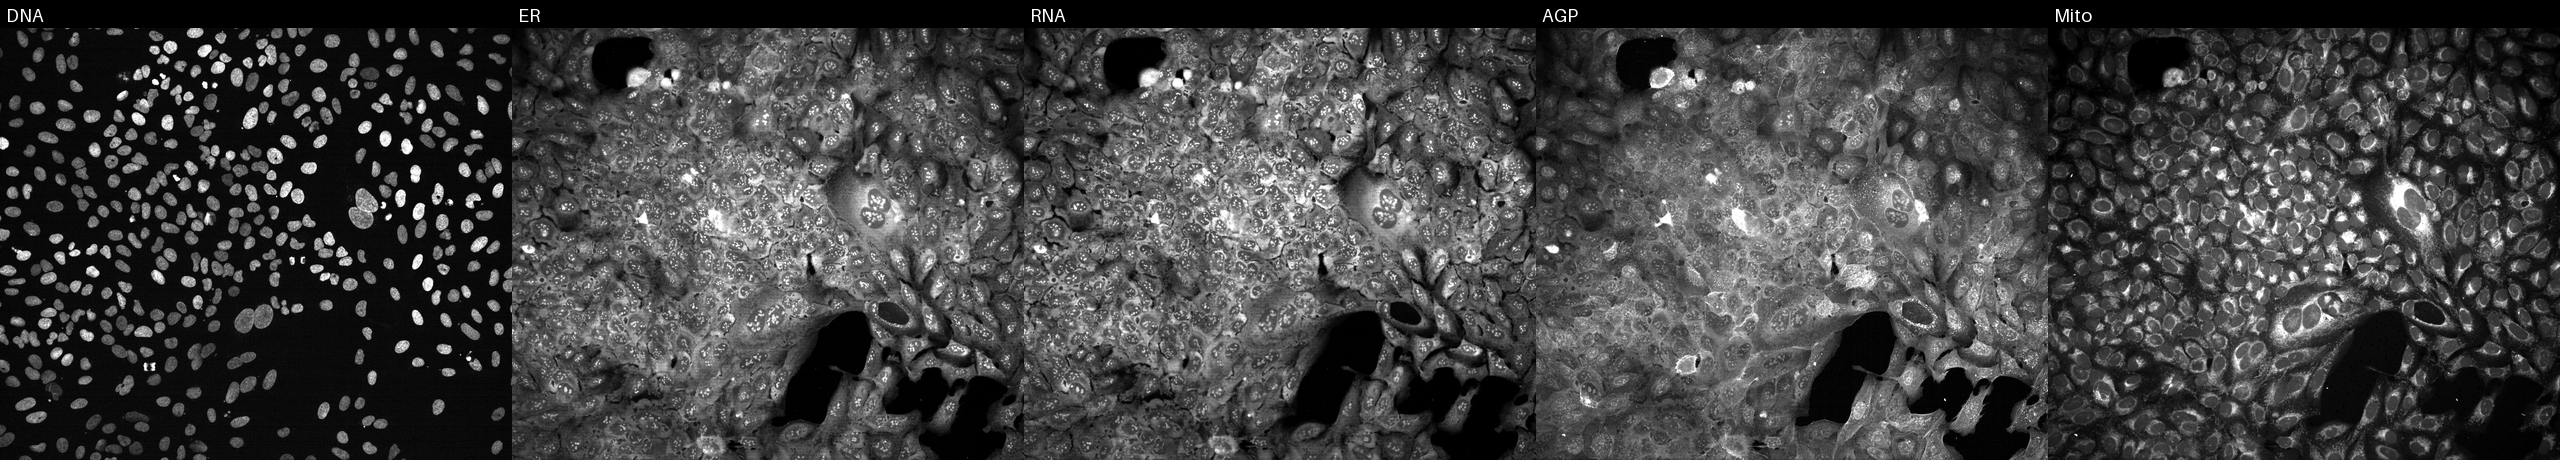
High-content fluorescence microscopy (Cell Painting). Cell line: U2OS. Perturbation: following CRISPR knockout of SDHB. Panels show, left to right, Hoechst 33342, concanavalin A, SYTO 14, phalloidin and WGA, MitoTracker. Source 13, plate CP-CC9-R4-04, well O11.